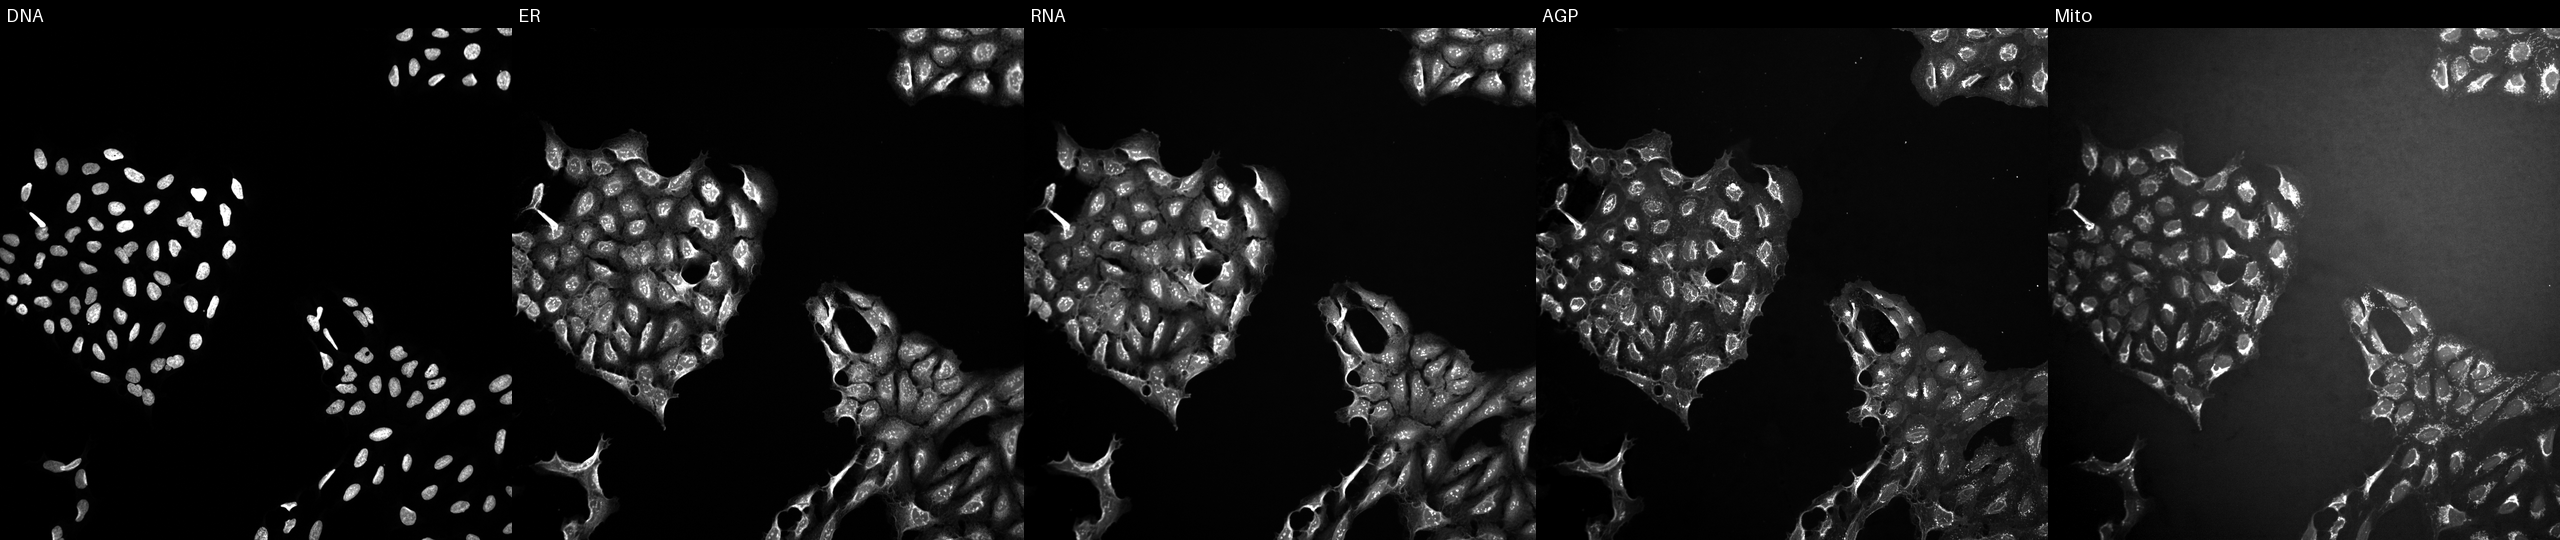
Channels (left→right): Hoechst 33342, concanavalin A, SYTO 14, phalloidin and WGA, MitoTracker. U2OS osteosarcoma cells treated with a small-molecule compound (JUMP id JCP2022_104794). Cell Painting assay, JUMP-CP dataset.